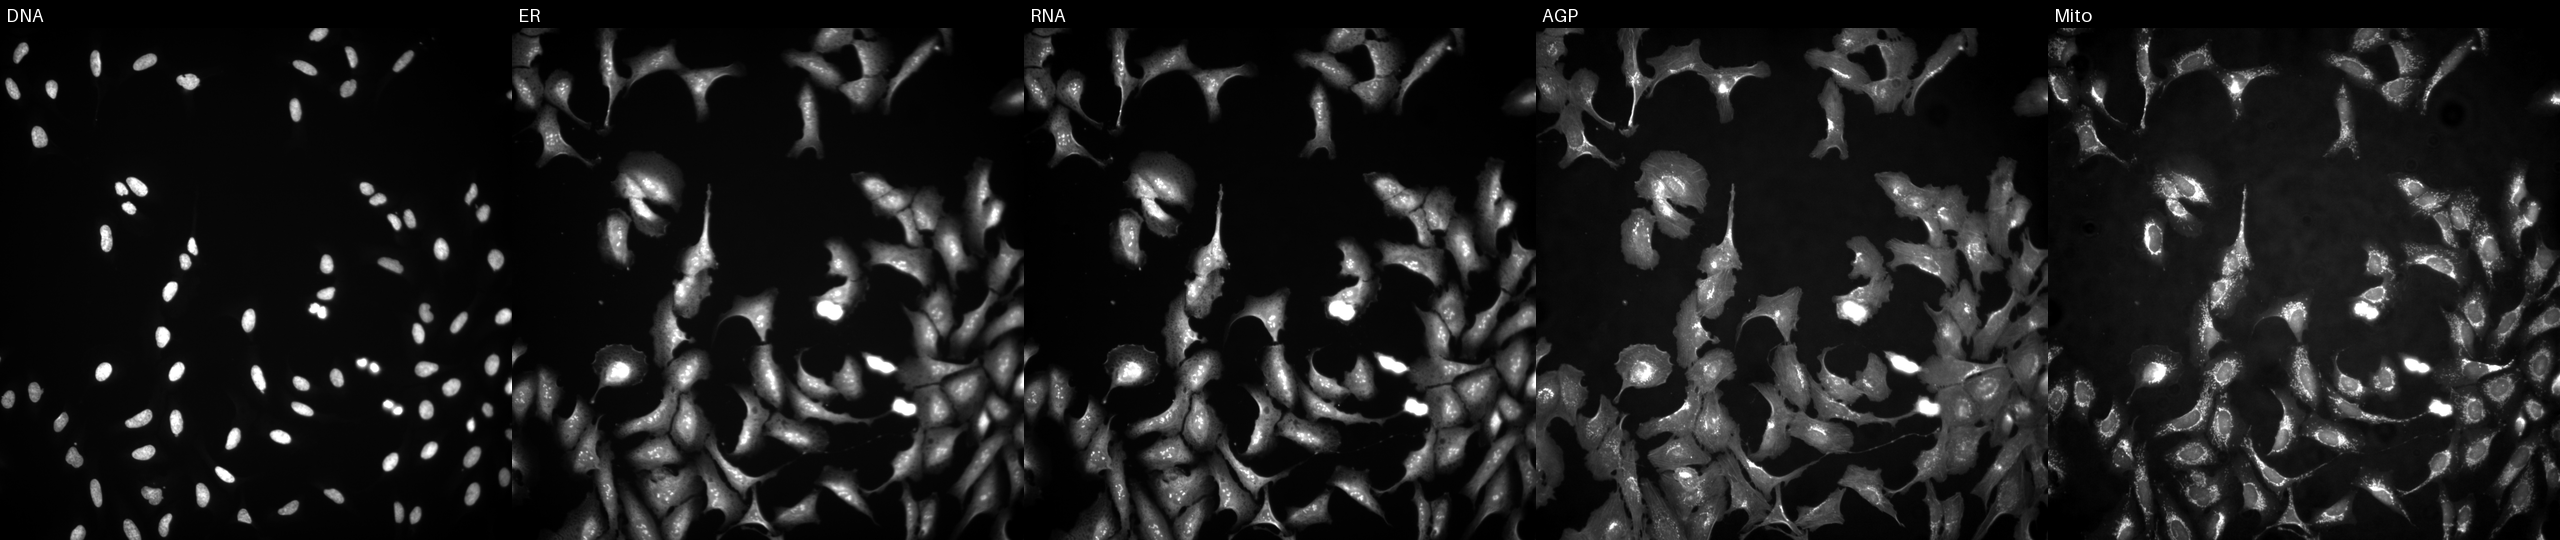
U2OS cells, Cell Painting assay, with DLX6 overexpressed (ORF). Channels (left→right): DNA, ER, RNA, AGP, and Mito. Each panel is percentile-stretched 16-bit fluorescence.